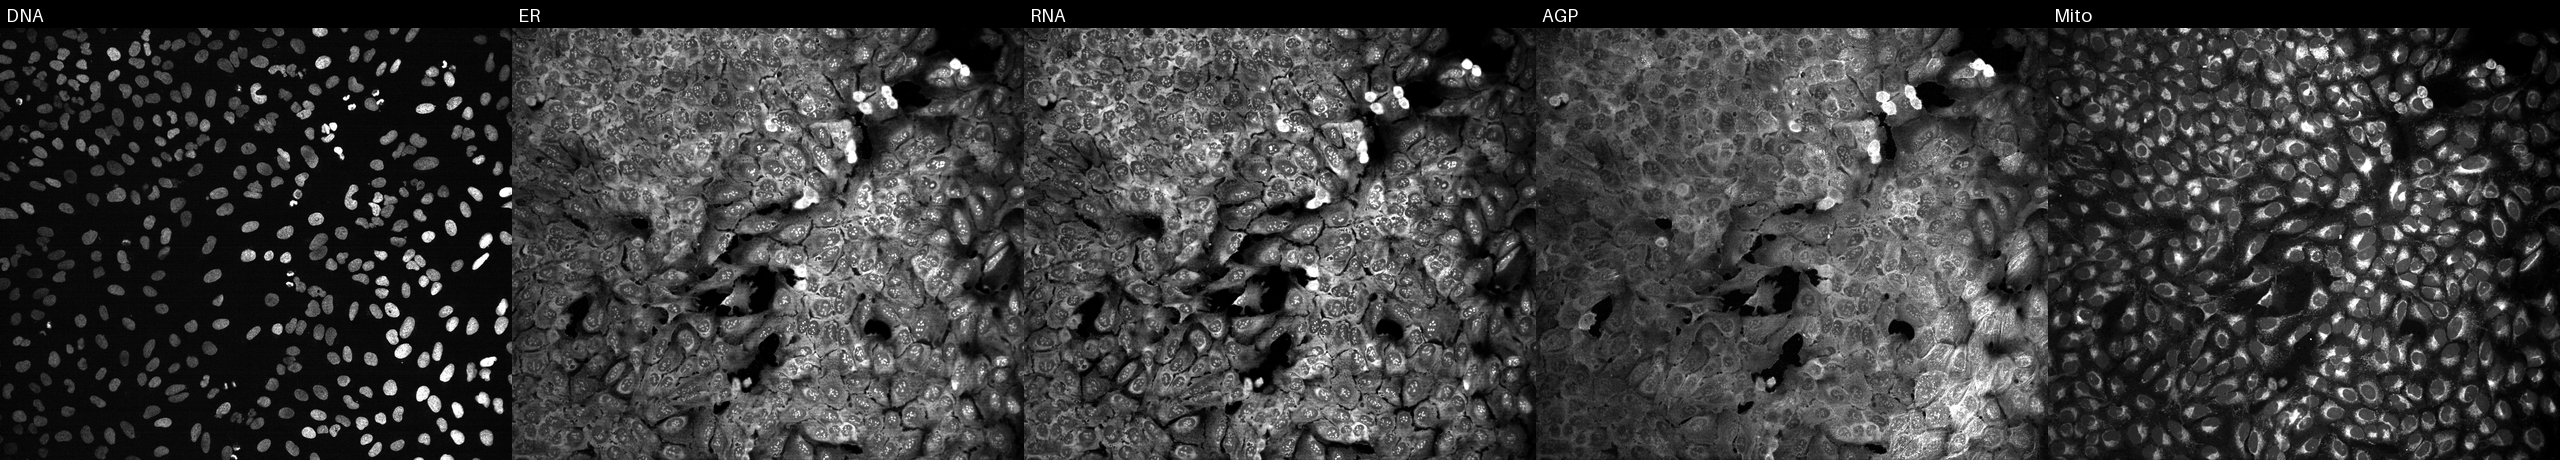
This image strip shows the five Cell Painting channels for a single field of U2OS cells CRISPR-edited to disrupt GNPDA1. Panels show, left to right, DNA, ER, RNA, AGP, and Mito. Source 13, plate CP-CC9-R3-01, well J04.